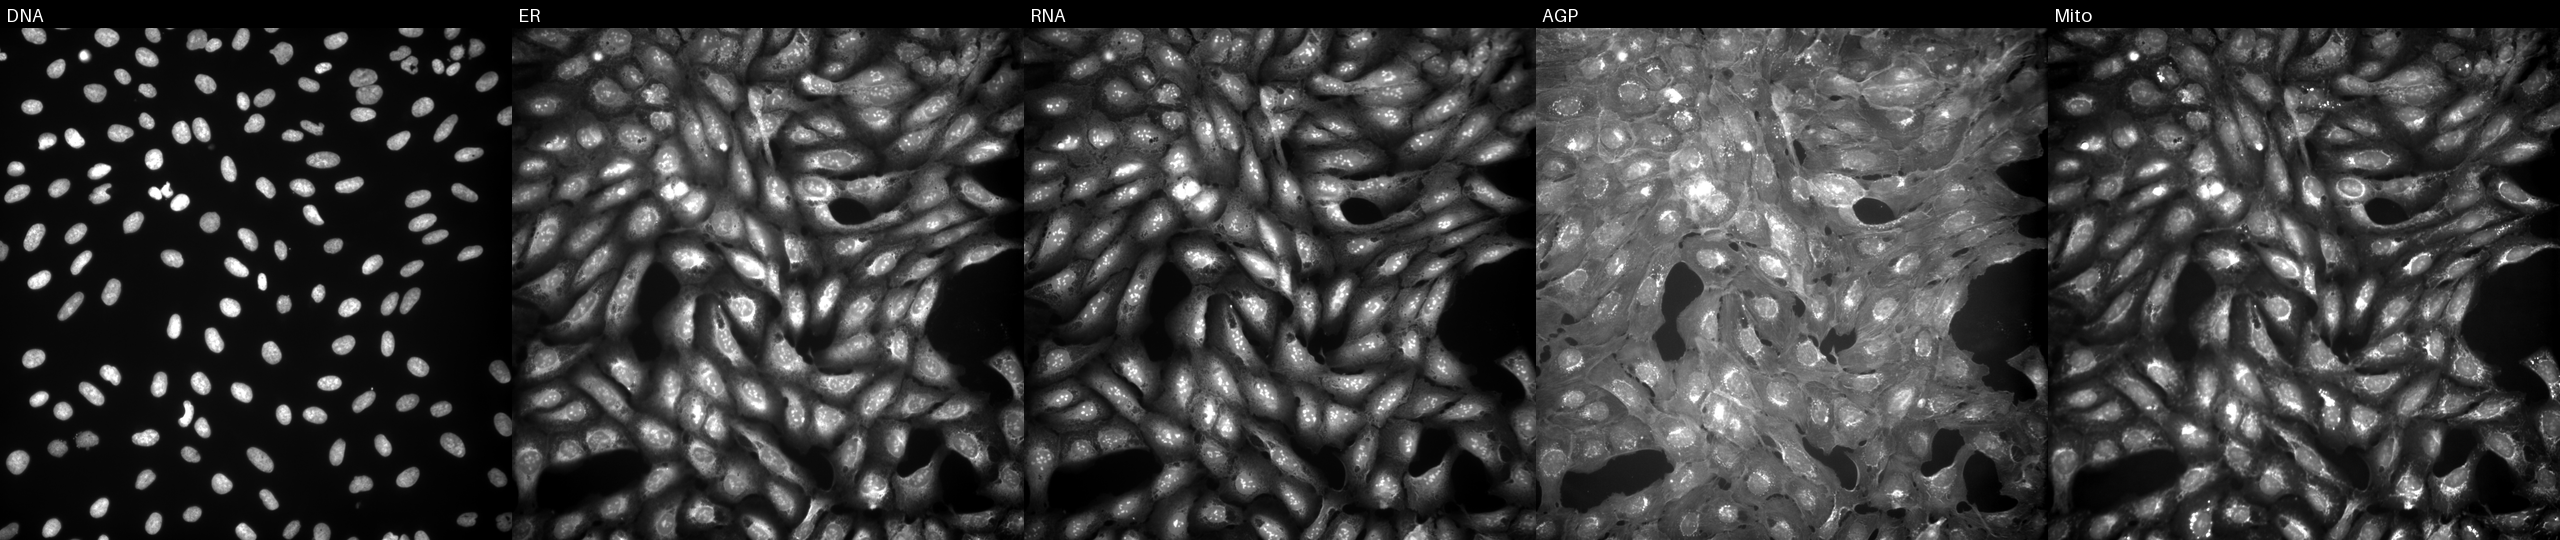
The five panels, left to right, show DNA (nuclei); ER (endoplasmic reticulum); RNA (nucleoli and cytoplasmic RNA); AGP (actin cytoskeleton, Golgi, and plasma membrane); Mito (mitochondria). U2OS osteosarcoma cells perturbed with a small-molecule compound (InChIKey VVRFQSOMYLFRRY-UHFFFAOYSA-N). Cell Painting assay, JUMP-CP dataset.